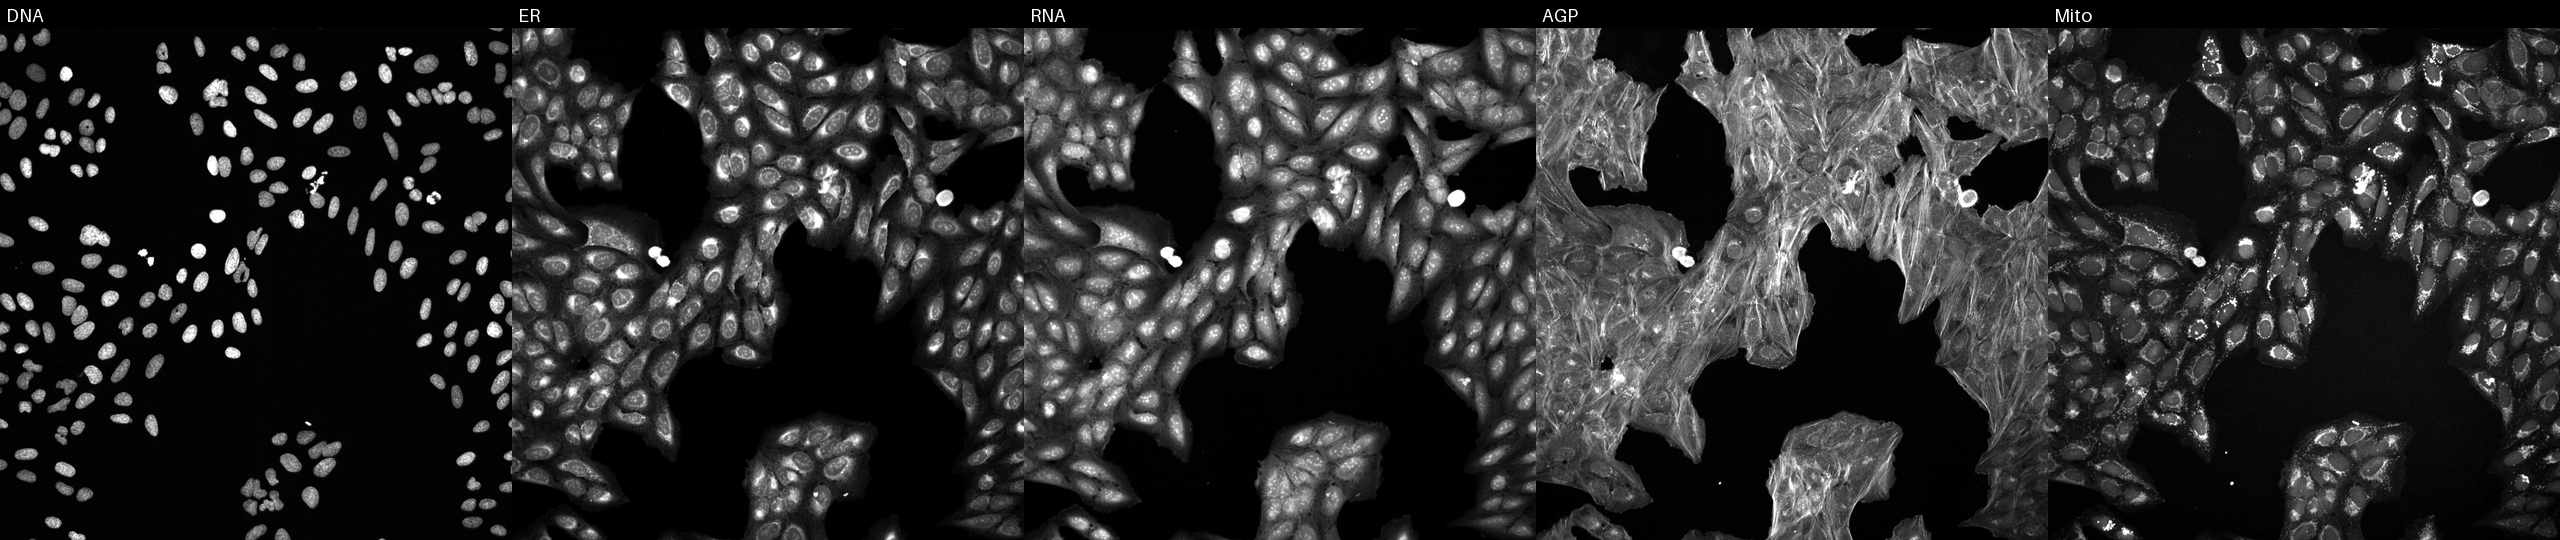
Five-channel Cell Painting image of U2OS cells exposed to a small-molecule compound (InChIKey XTHYXQGOTILPHS-UHFFFAOYSA-N) [SMILES: CCNC(=O)N1CCC(N=c2[nH]cc(-c3ccccc3)c3nc(C(F)(F)F)ccc23)CC1]. Channels (left→right): DNA, ER, RNA, AGP, and Mito.